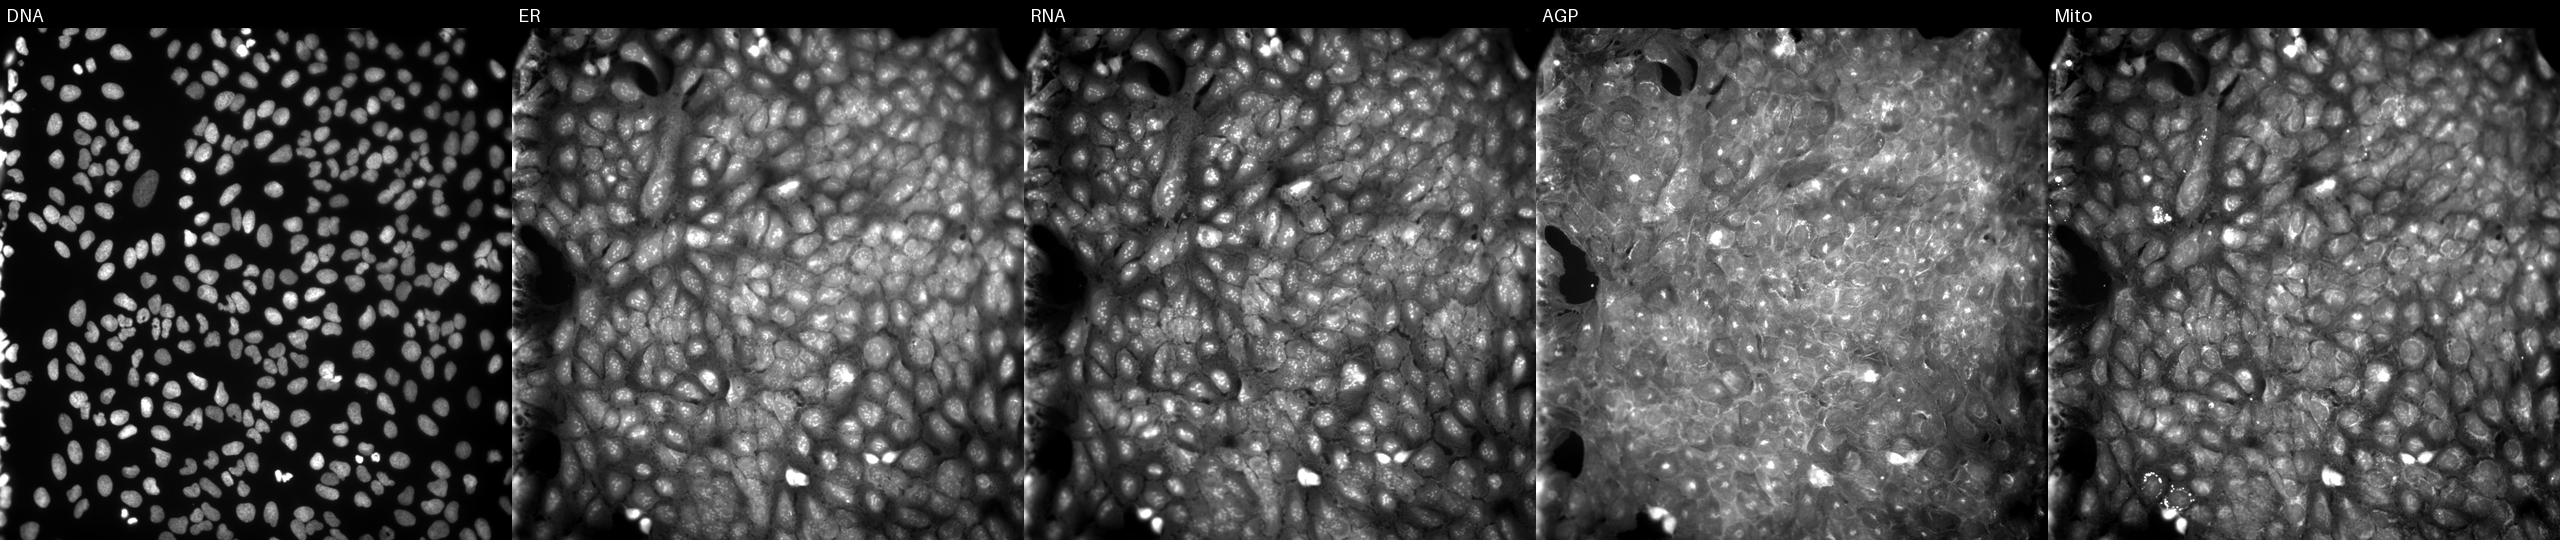
U2OS cells, Cell Painting assay, perturbed with a small-molecule compound (InChIKey BPQWDWPCJWSTJA-UHFFFAOYSA-N). From left to right: Hoechst 33342, concanavalin A, SYTO 14, phalloidin and WGA, MitoTracker. Each panel is percentile-stretched 16-bit fluorescence. Source 9, plate GR00003381, well W06.